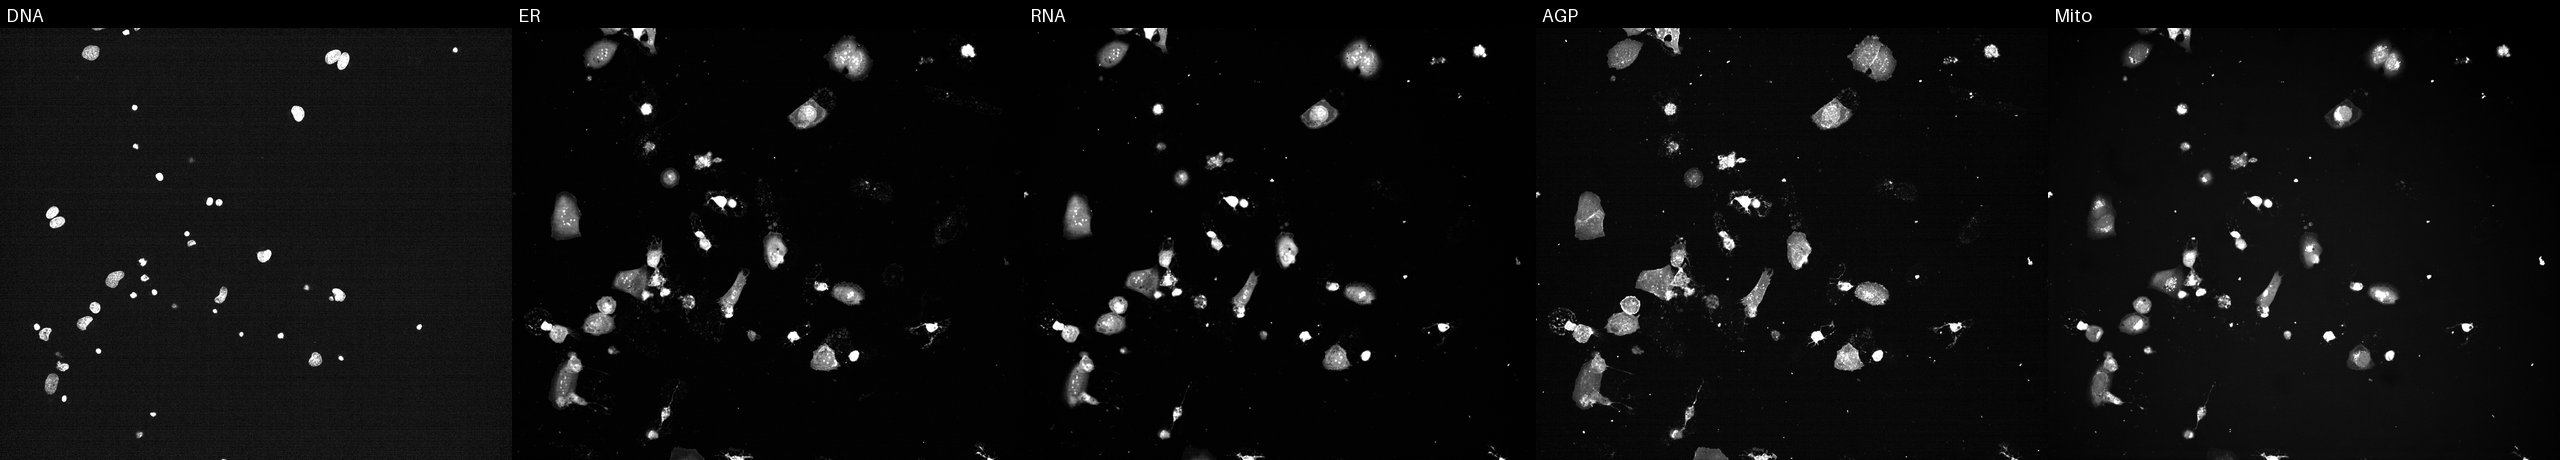
High-content fluorescence microscopy (Cell Painting). Cell line: U2OS. Perturbation: perturbed with a small-molecule compound (InChIKey UTBOEBCWXGDOGI-UHFFFAOYSA-N). Panels show, left to right, DNA, ER, RNA, AGP, and Mito.